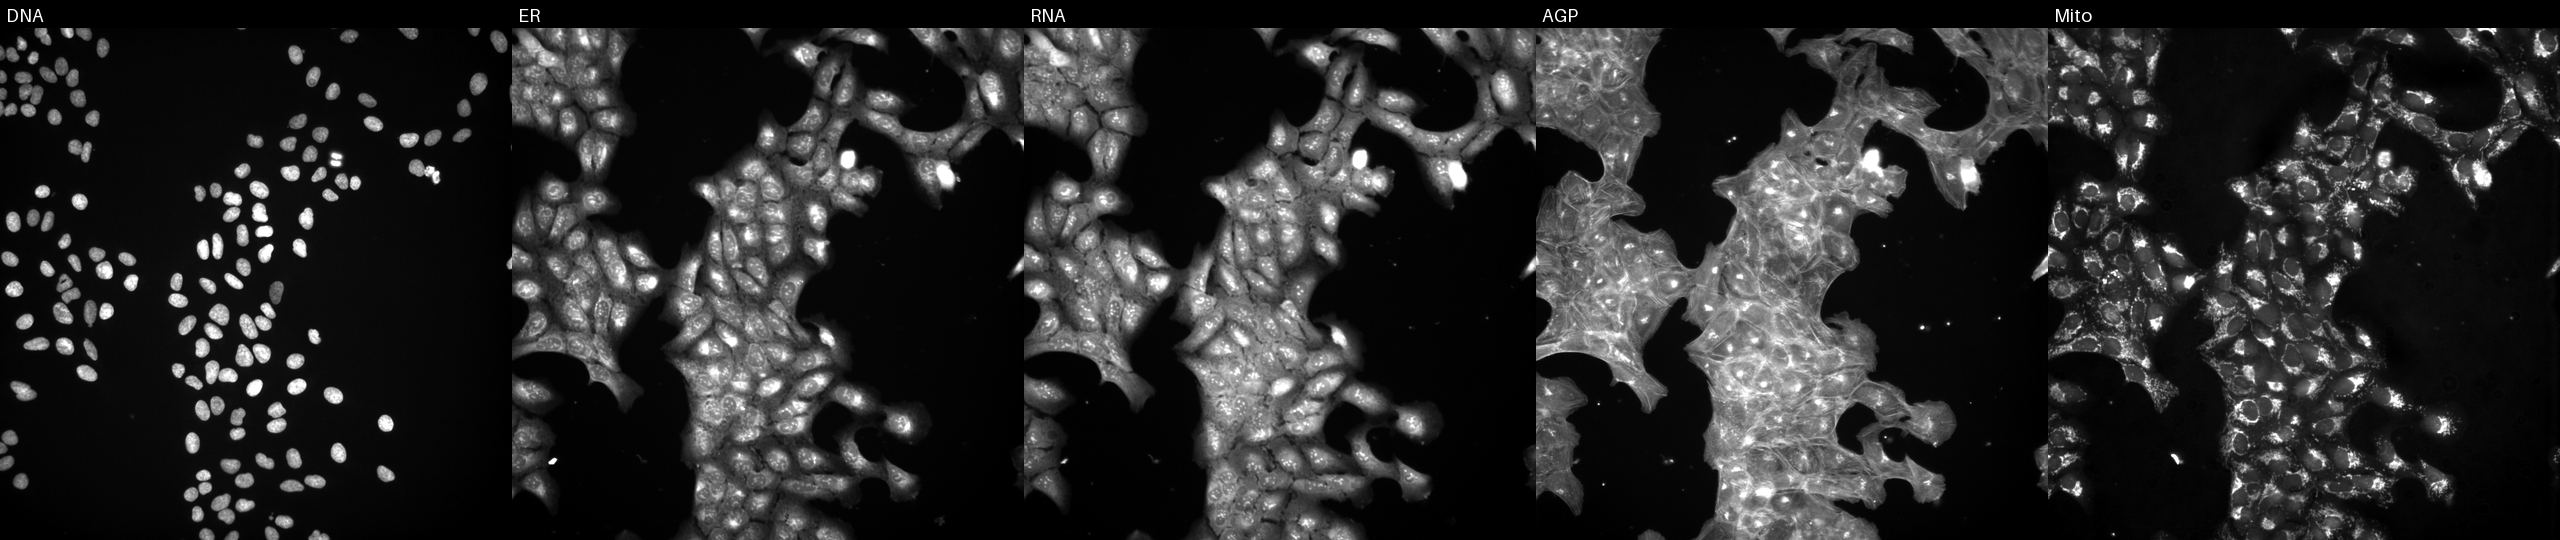
High-content fluorescence microscopy (Cell Painting). Cell line: U2OS. Perturbation: exposed to a small-molecule compound (InChIKey NMUSYJAQQFHJEW-UHFFFAOYSA-N) (JUMP id JCP2022_060040). Channels (left→right): Hoechst 33342, concanavalin A, SYTO 14, phalloidin and WGA, MitoTracker.